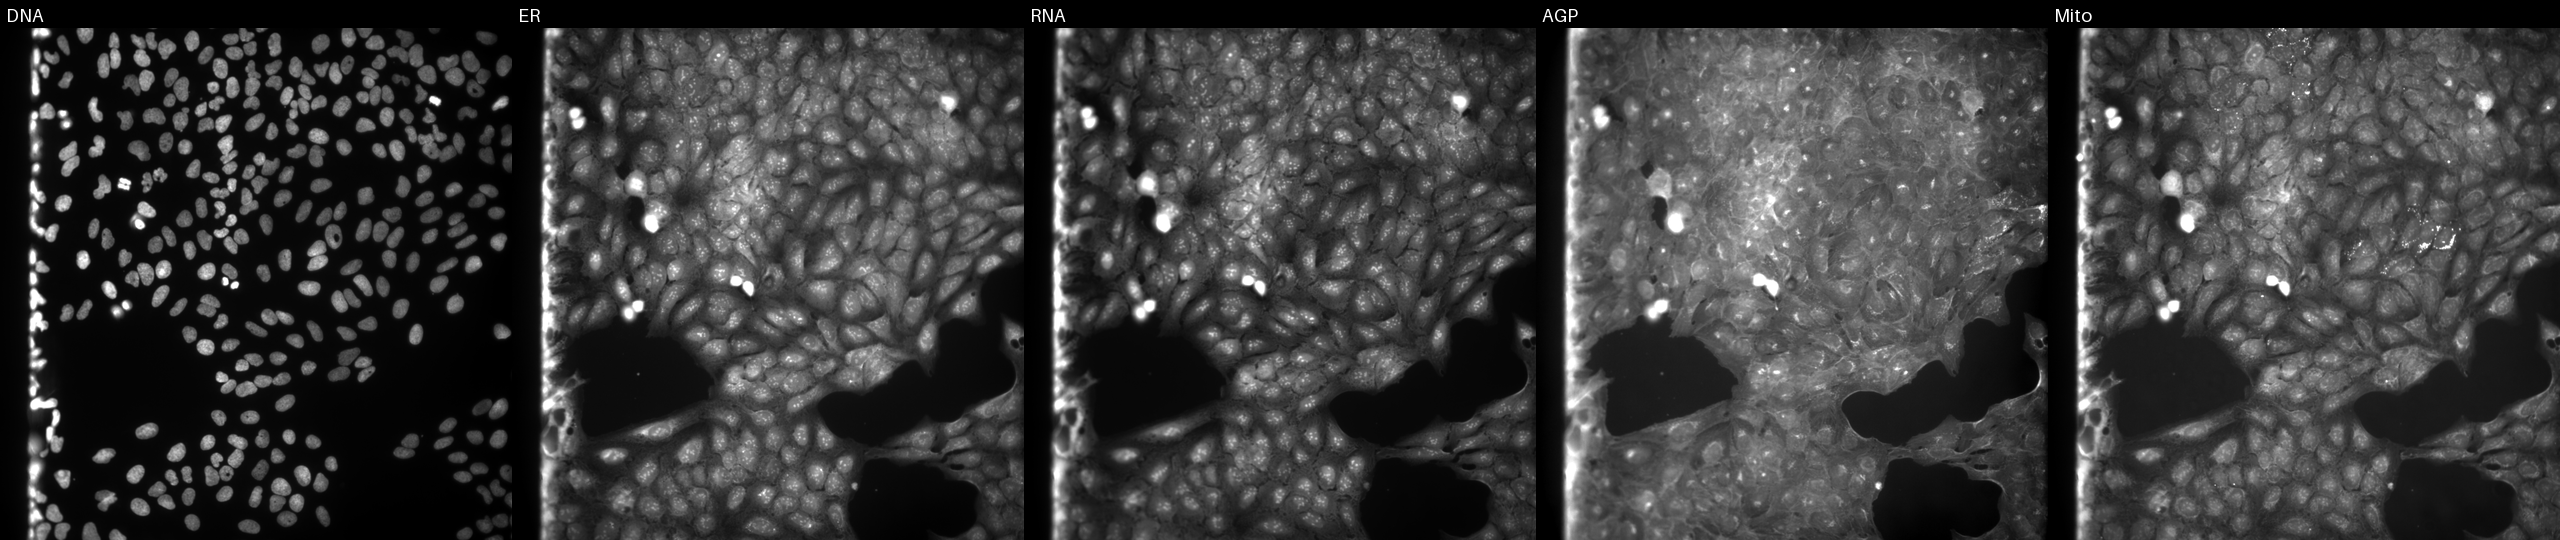
U2OS cells, Cell Painting assay, treated with a small-molecule compound (InChIKey AWWIWXNJNCIQQU-UHFFFAOYSA-N) (JUMP id JCP2022_004365). From left to right: DNA (nuclei); ER (endoplasmic reticulum); RNA (nucleoli and cytoplasmic RNA); AGP (actin cytoskeleton, Golgi, and plasma membrane); Mito (mitochondria). Each panel is percentile-stretched 16-bit fluorescence. Source 9, plate GR00003382, well K03.